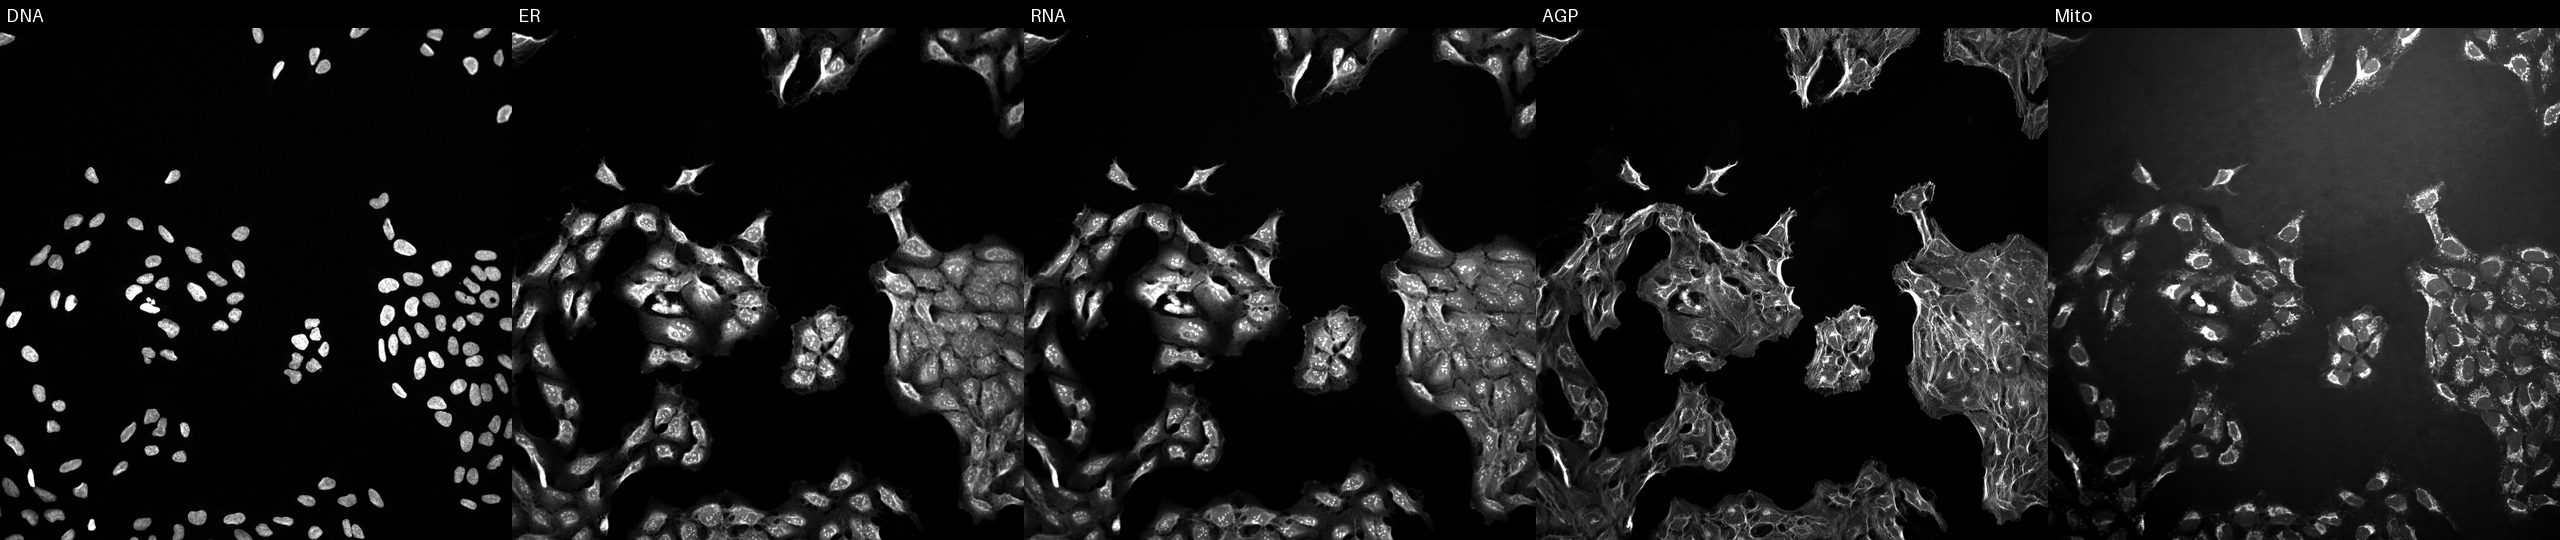
This image strip shows the five Cell Painting channels for a single field of U2OS cells treated with DMSO vehicle only (negative control). Channels (left→right): DNA (nuclei); ER (endoplasmic reticulum); RNA (nucleoli and cytoplasmic RNA); AGP (actin cytoskeleton, Golgi, and plasma membrane); Mito (mitochondria).